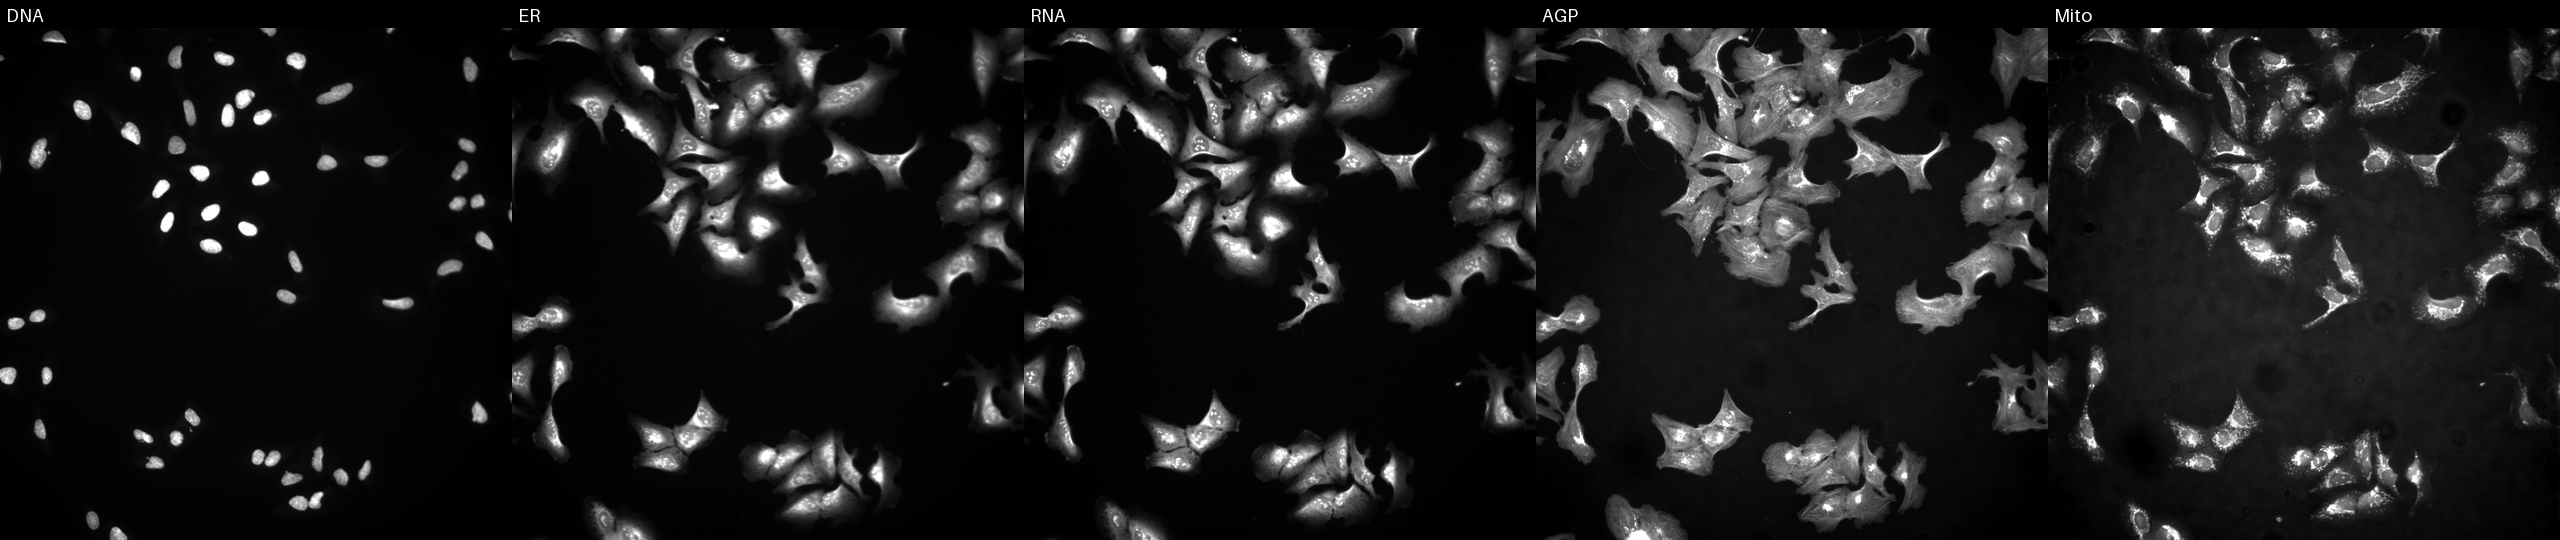
This image strip shows the five Cell Painting channels for a single field of U2OS cells with FCGR3A overexpressed (ORF) (JUMP id JCP2022_914414). The five panels, left to right, show Hoechst 33342, concanavalin A, SYTO 14, phalloidin and WGA, MitoTracker.